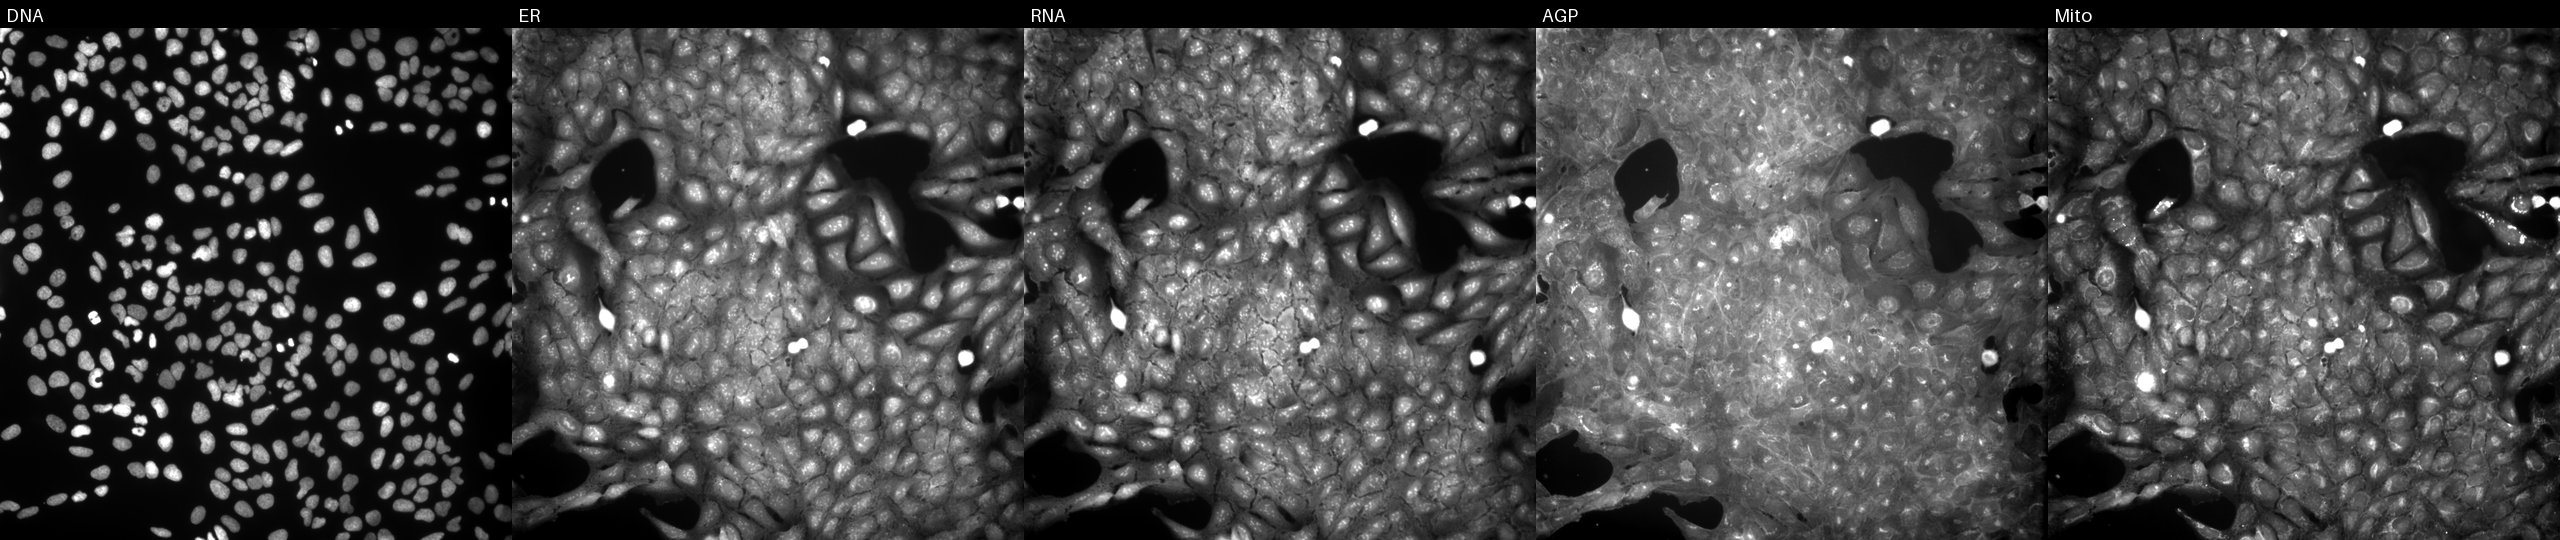
High-content fluorescence microscopy (Cell Painting). Cell line: U2OS. Perturbation: perturbed with a small-molecule compound. Panels show, left to right, DNA, ER, RNA, AGP, and Mito. Source 9, plate GR00003381, well S19.